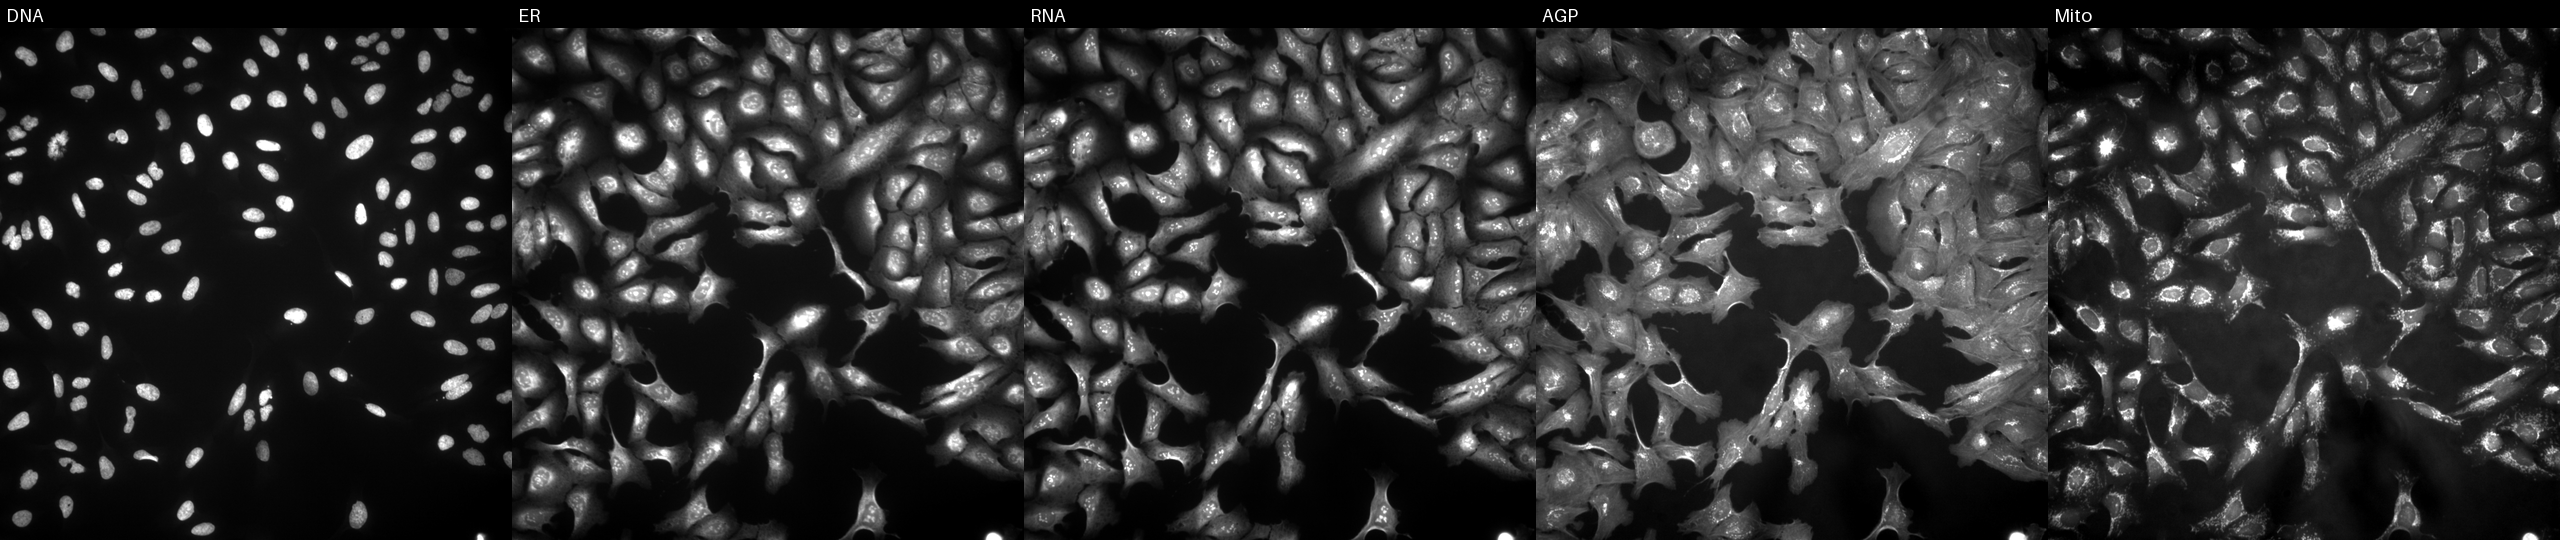
High-content fluorescence microscopy (Cell Painting). Cell line: U2OS. Perturbation: transduced with an ORF construct for CAMK2D (JUMP id JCP2022_905541). Channels (left→right): DNA (nuclei); ER (endoplasmic reticulum); RNA (nucleoli and cytoplasmic RNA); AGP (actin cytoskeleton, Golgi, and plasma membrane); Mito (mitochondria). Source 4, plate BR00123506, well L08.